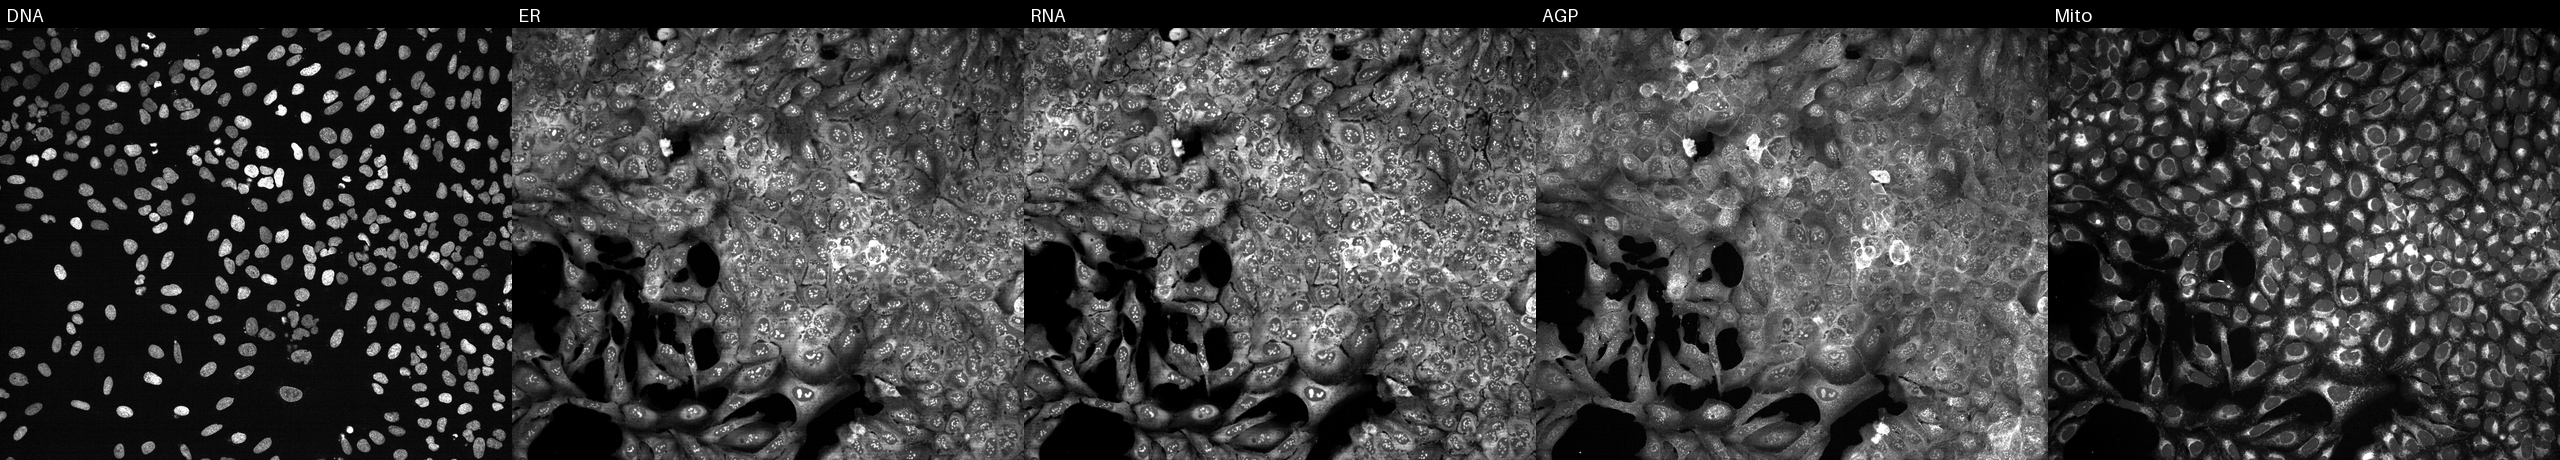
JUMP Cell Painting — CRISPR plate. U2OS cells CRISPR-edited to disrupt DHRS2. The five panels, left to right, show DNA (nuclei); ER (endoplasmic reticulum); RNA (nucleoli and cytoplasmic RNA); AGP (actin cytoskeleton, Golgi, and plasma membrane); Mito (mitochondria). Source 13, plate CP-CC9-R4-04, well K12.